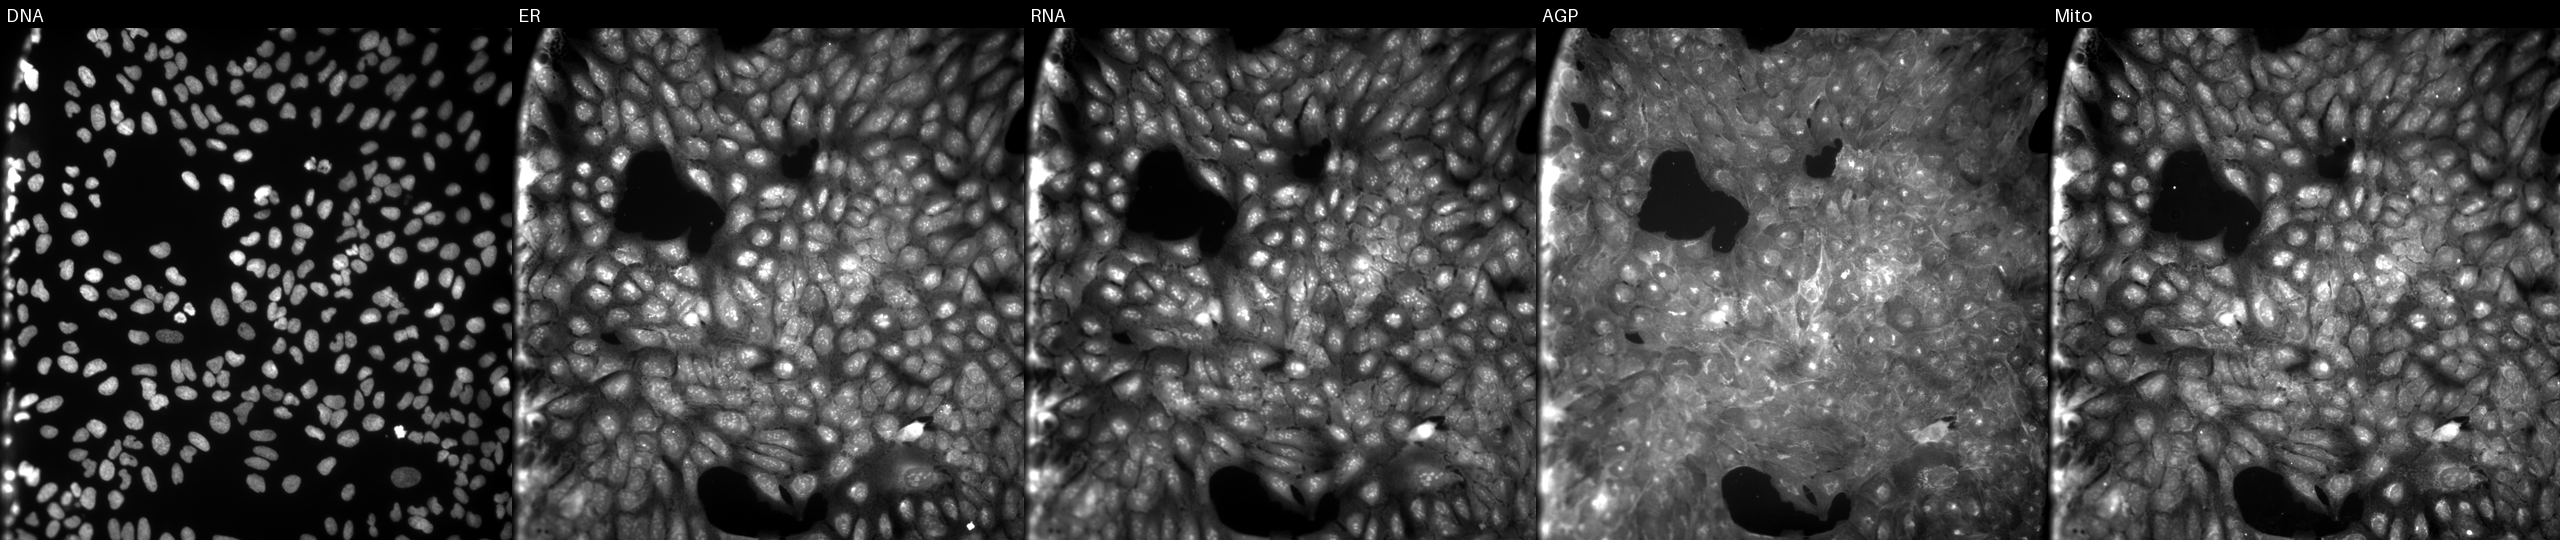
U2OS cells, Cell Painting assay, treated with a small-molecule compound (InChIKey ADUHGNOQZMBVPZ-UHFFFAOYSA-N) [SMILES: O=C(Nc1ccc(N2CCCC2)c(Cl)c1)c1ccc([N+](=O)[O-])cc1] (JUMP id JCP2022_000734). Channels (left→right): DNA, ER, RNA, AGP, and Mito. Each panel is percentile-stretched 16-bit fluorescence.